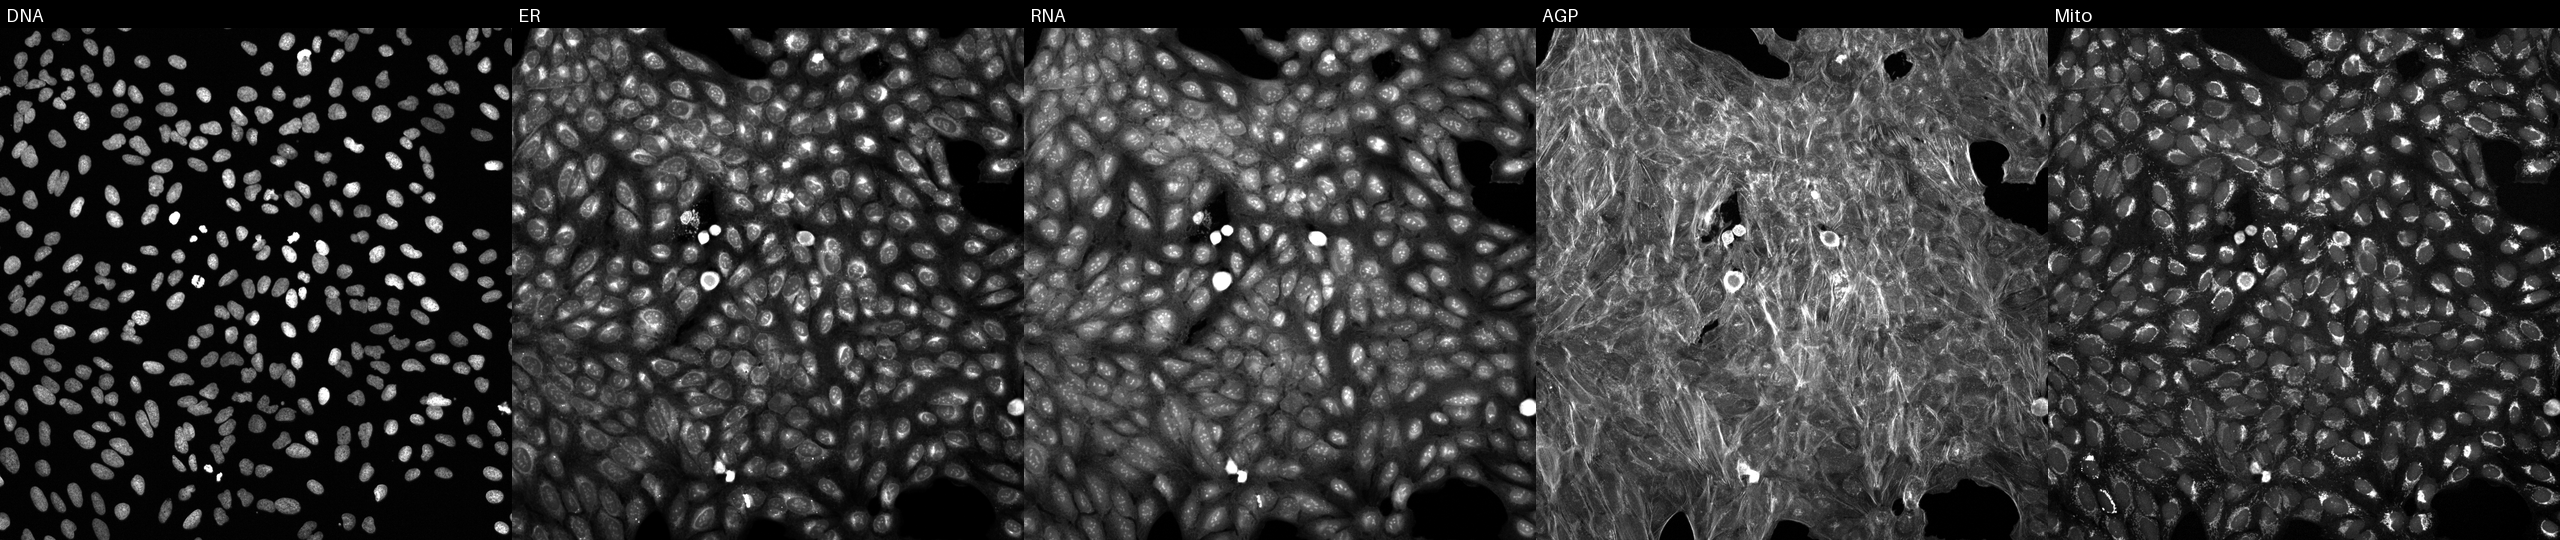
This image strip shows the five Cell Painting channels for a single field of U2OS cells exposed to the positive-control compound aloxistatin. Panels show, left to right, Hoechst 33342, concanavalin A, SYTO 14, phalloidin and WGA, MitoTracker.